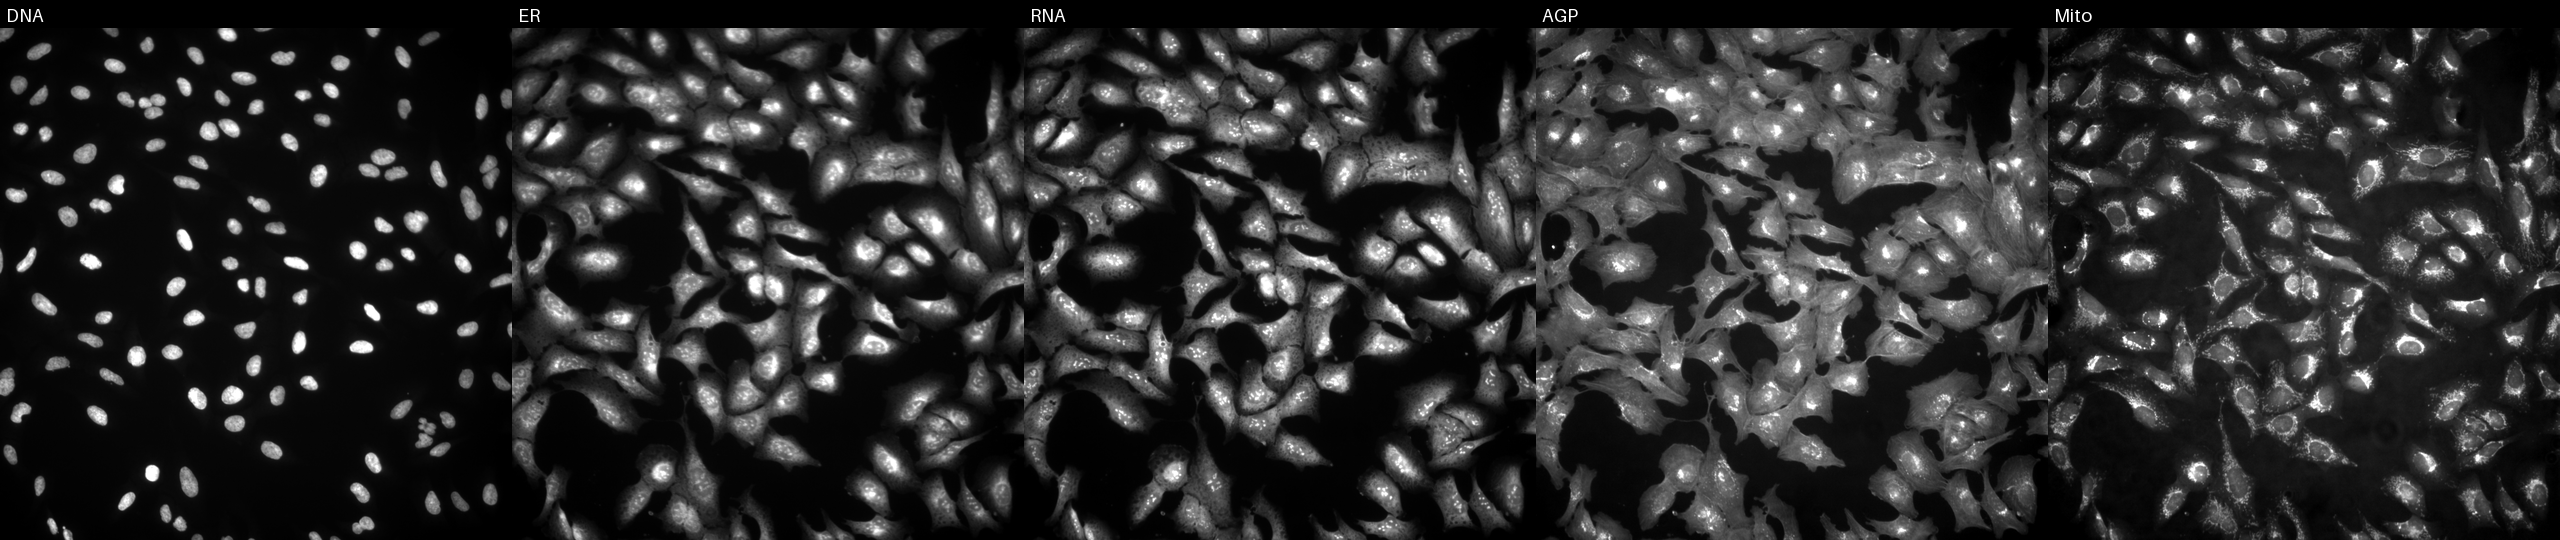
High-content fluorescence microscopy (Cell Painting). Cell line: U2OS. Perturbation: overexpressing GNG3 via ORF transduction (JUMP id JCP2022_900618). Panels show, left to right, Hoechst 33342, concanavalin A, SYTO 14, phalloidin and WGA, MitoTracker. Source 4, plate BR00123509, well B13.